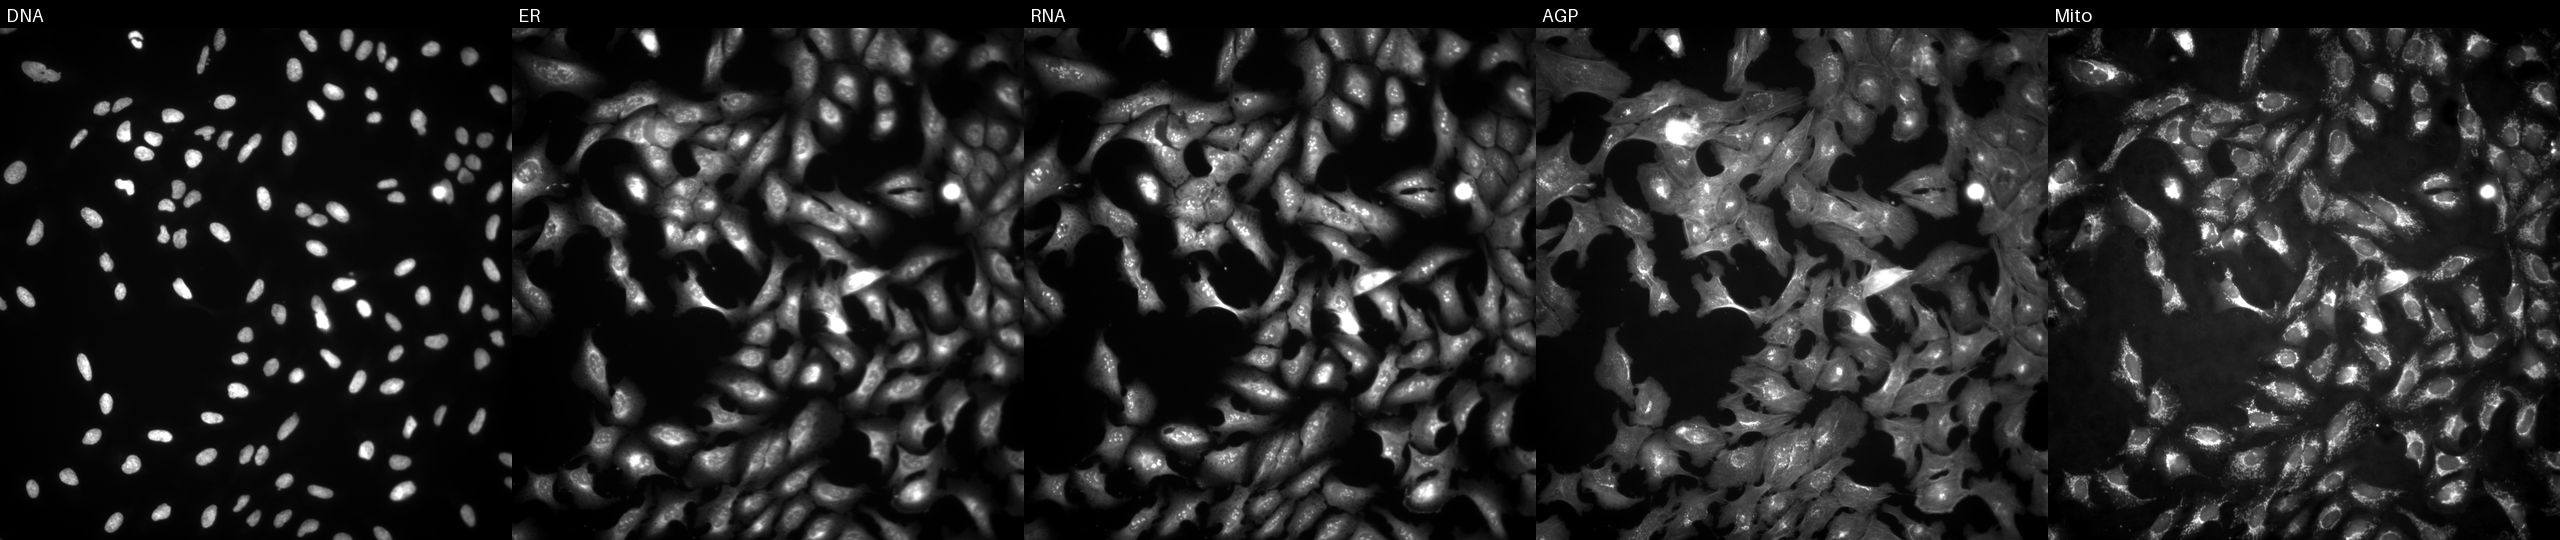
Five-channel Cell Painting image of U2OS cells transduced with an ORF construct for GALNT9 (JUMP id JCP2022_907645). From left to right: Hoechst 33342, concanavalin A, SYTO 14, phalloidin and WGA, MitoTracker.